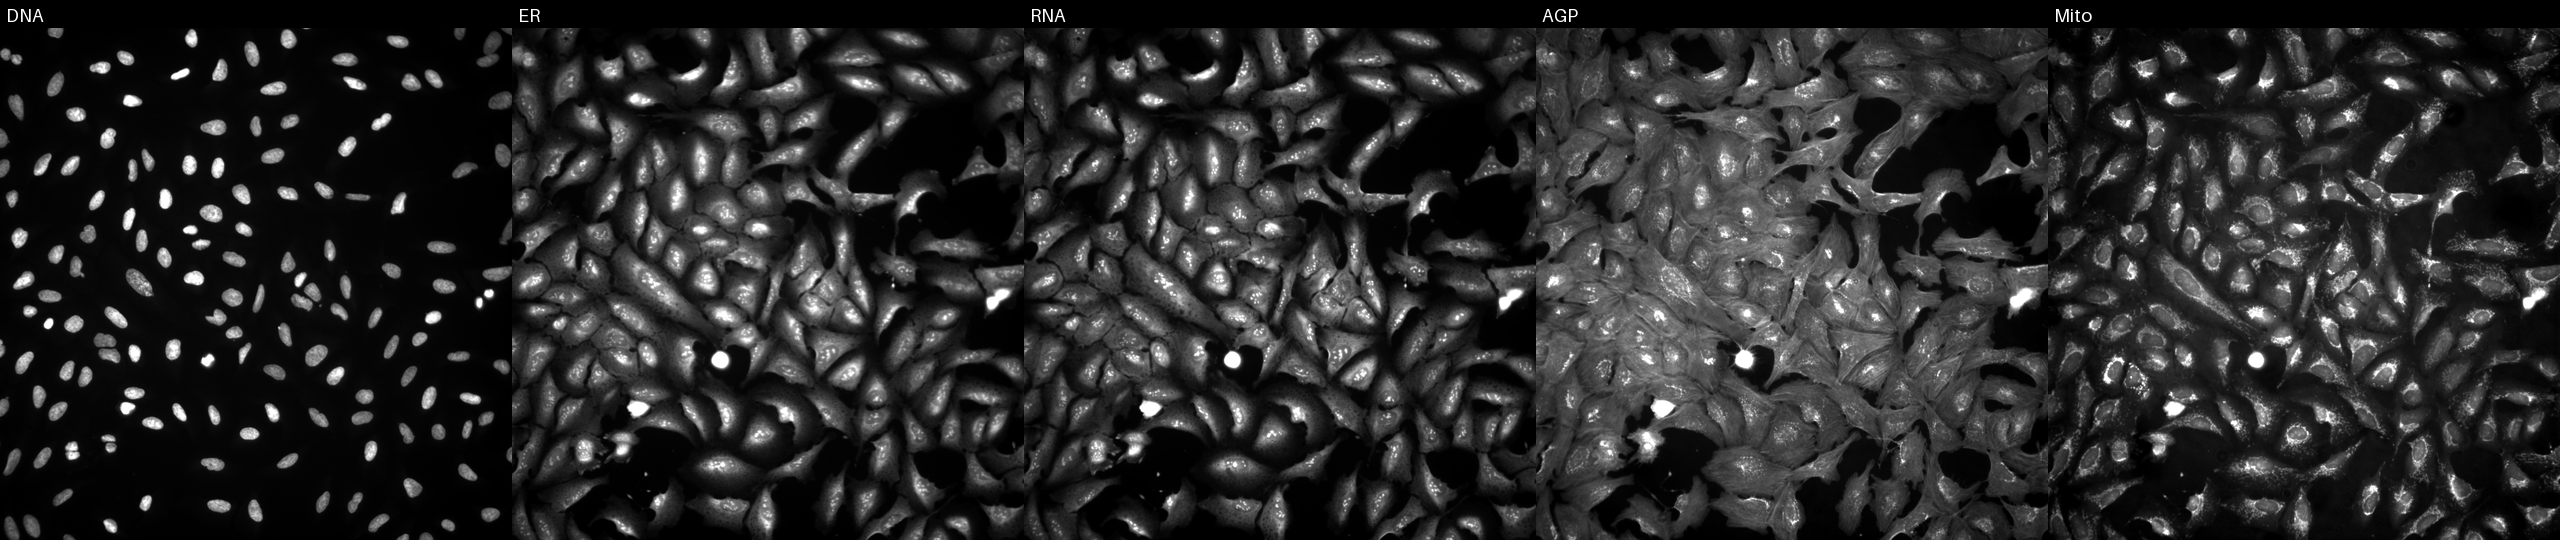
U2OS cells, Cell Painting assay, transduced with an ORF construct for IGLV4-3. Panels show, left to right, Hoechst 33342, concanavalin A, SYTO 14, phalloidin and WGA, MitoTracker. Each panel is percentile-stretched 16-bit fluorescence.